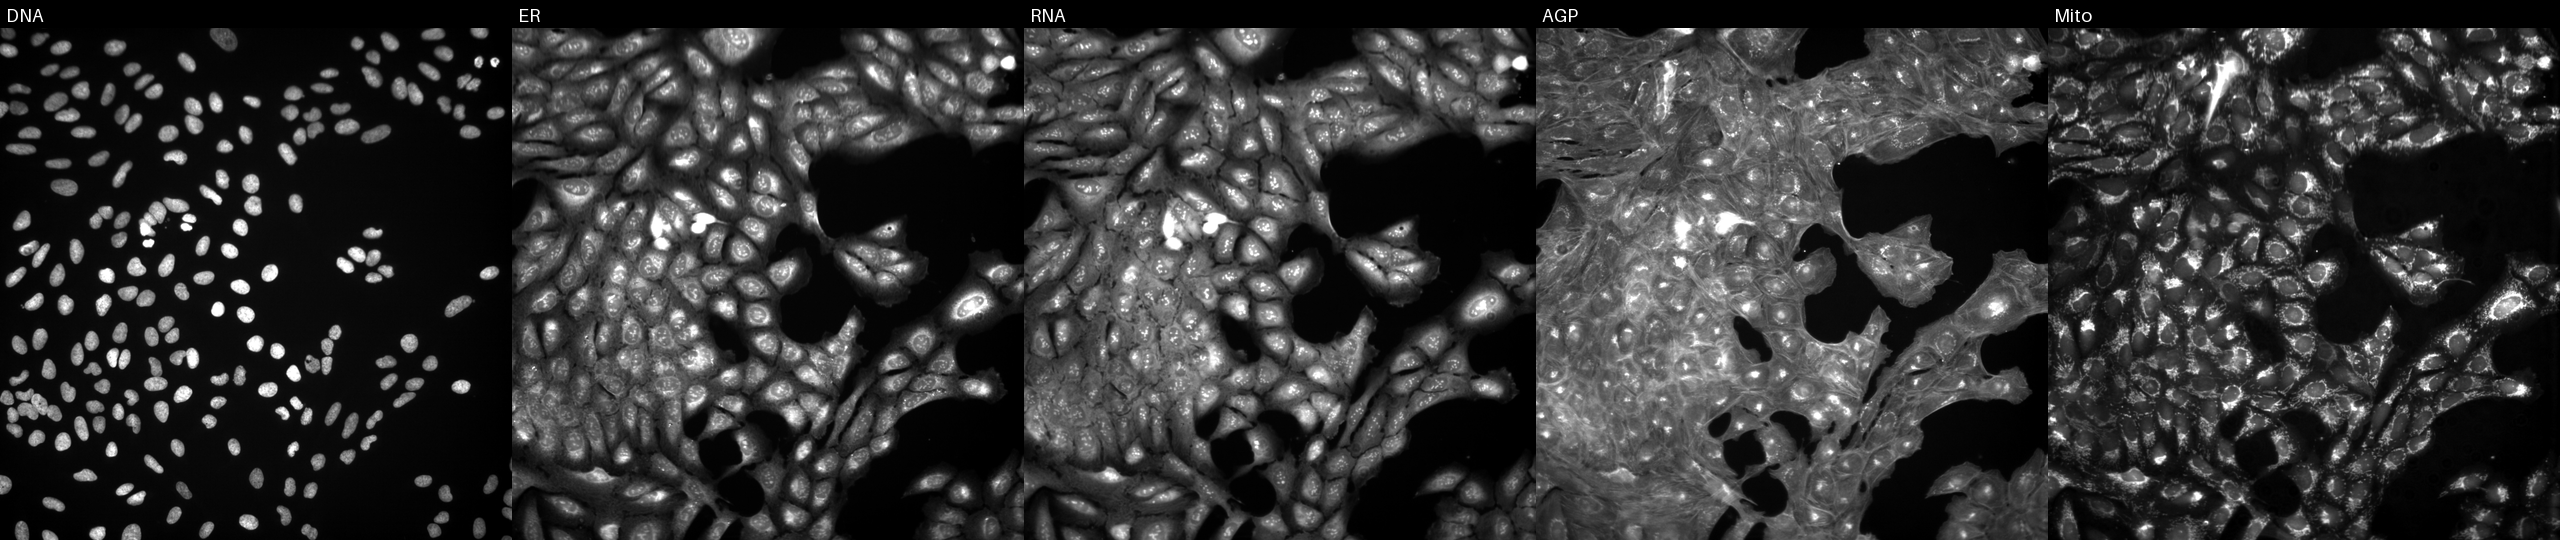
High-content fluorescence microscopy (Cell Painting). Cell line: U2OS. Perturbation: untreated (empty-well control). The five panels, left to right, show DNA (nuclei); ER (endoplasmic reticulum); RNA (nucleoli and cytoplasmic RNA); AGP (actin cytoskeleton, Golgi, and plasma membrane); Mito (mitochondria). Source 3, plate BR5867b3, well A13.